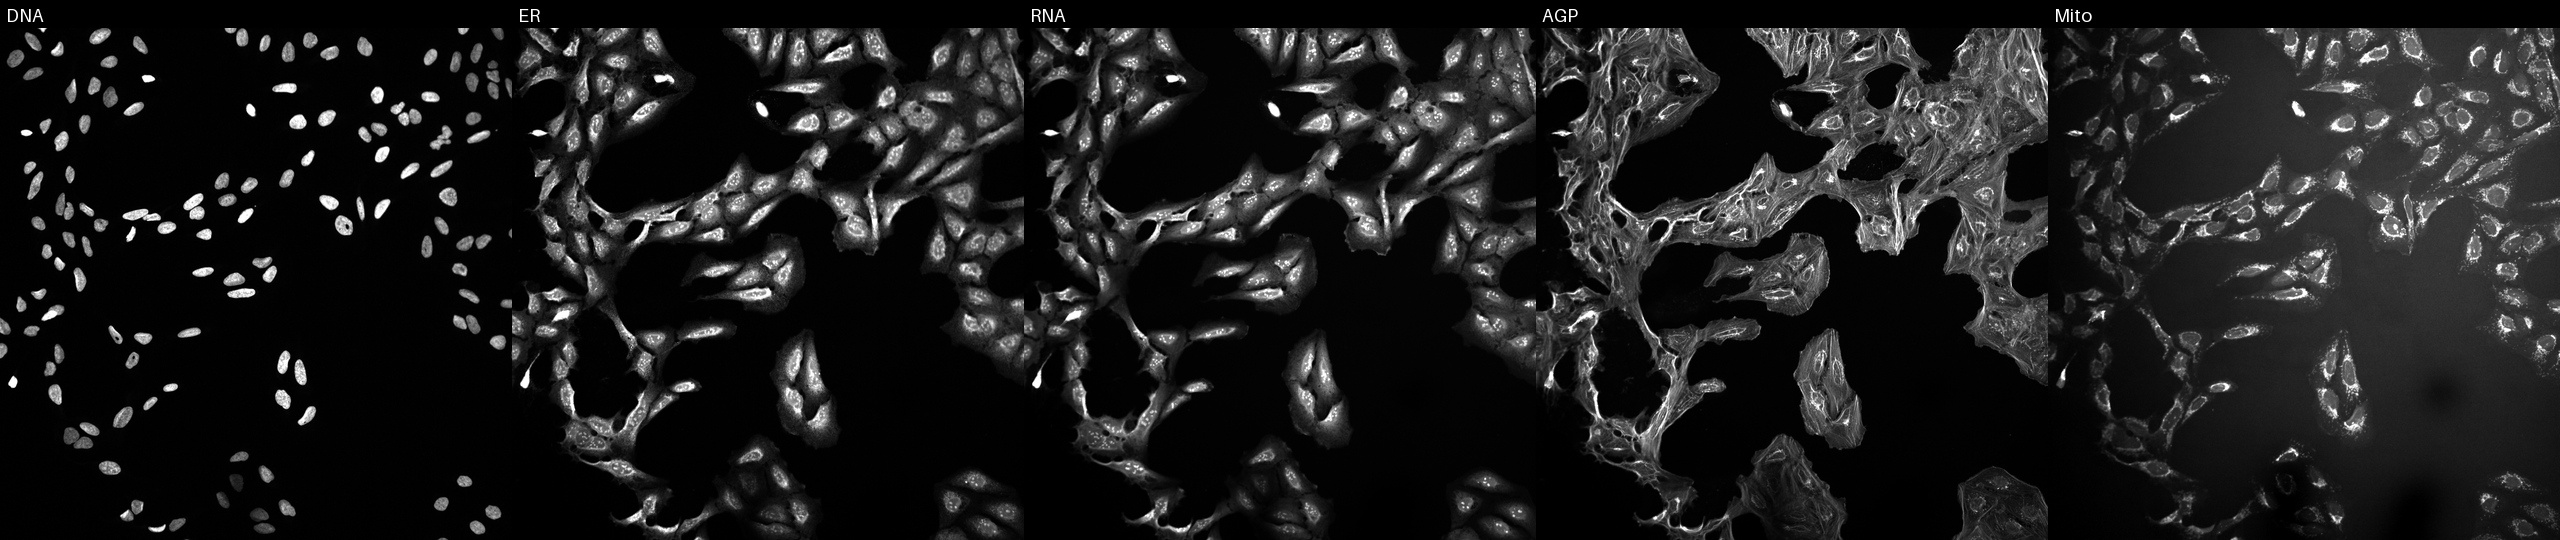
U2OS cells, Cell Painting assay, treated with DMSO vehicle only (negative control). The five panels, left to right, show DNA (nuclei); ER (endoplasmic reticulum); RNA (nucleoli and cytoplasmic RNA); AGP (actin cytoskeleton, Golgi, and plasma membrane); Mito (mitochondria). Each panel is percentile-stretched 16-bit fluorescence.